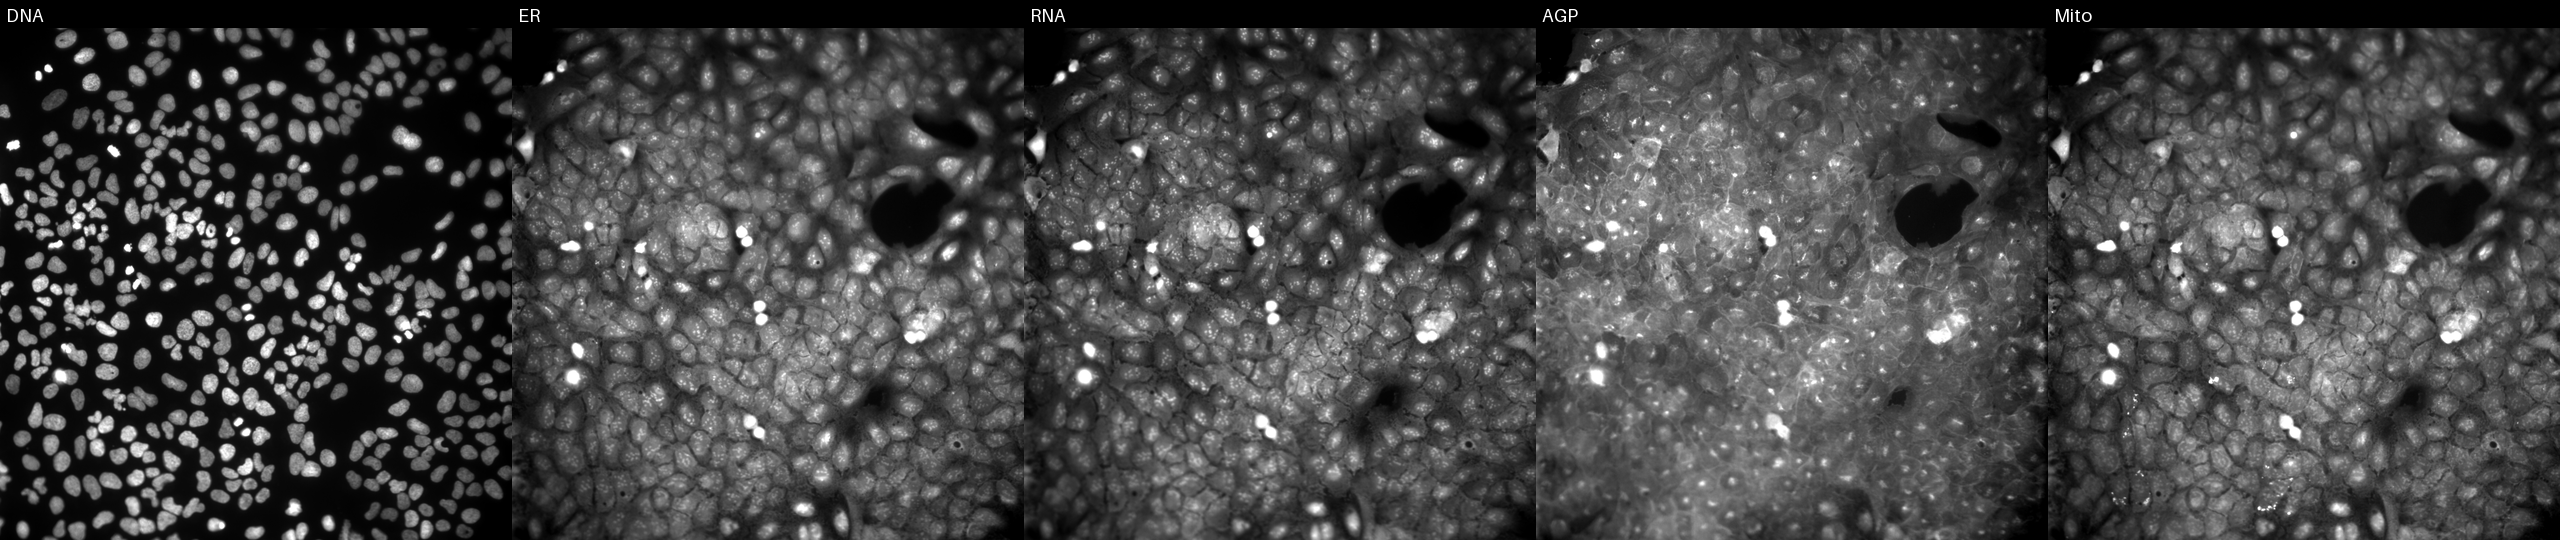
U2OS cells, Cell Painting assay, treated with a small-molecule compound (InChIKey UUIQVKLKKMXJLU-UHFFFAOYSA-N) (JUMP id JCP2022_091627). Channels (left→right): DNA (nuclei); ER (endoplasmic reticulum); RNA (nucleoli and cytoplasmic RNA); AGP (actin cytoskeleton, Golgi, and plasma membrane); Mito (mitochondria). Each panel is percentile-stretched 16-bit fluorescence. Source 9, plate GR00003381, well AD09.